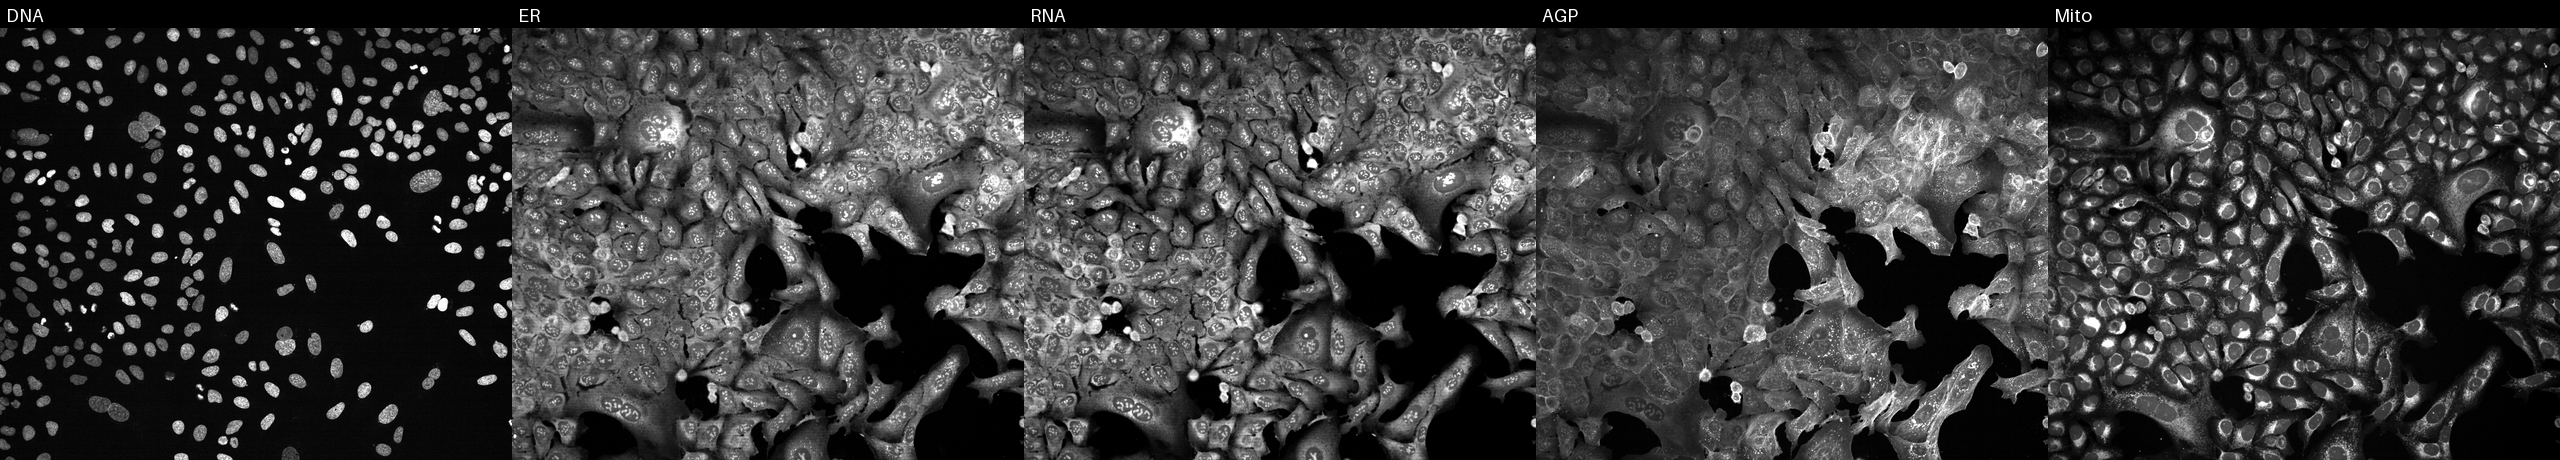
Five-channel Cell Painting image of U2OS cells with NPEPL1 knocked out by CRISPR (JUMP id JCP2022_804656). Panels show, left to right, DNA, ER, RNA, AGP, and Mito.